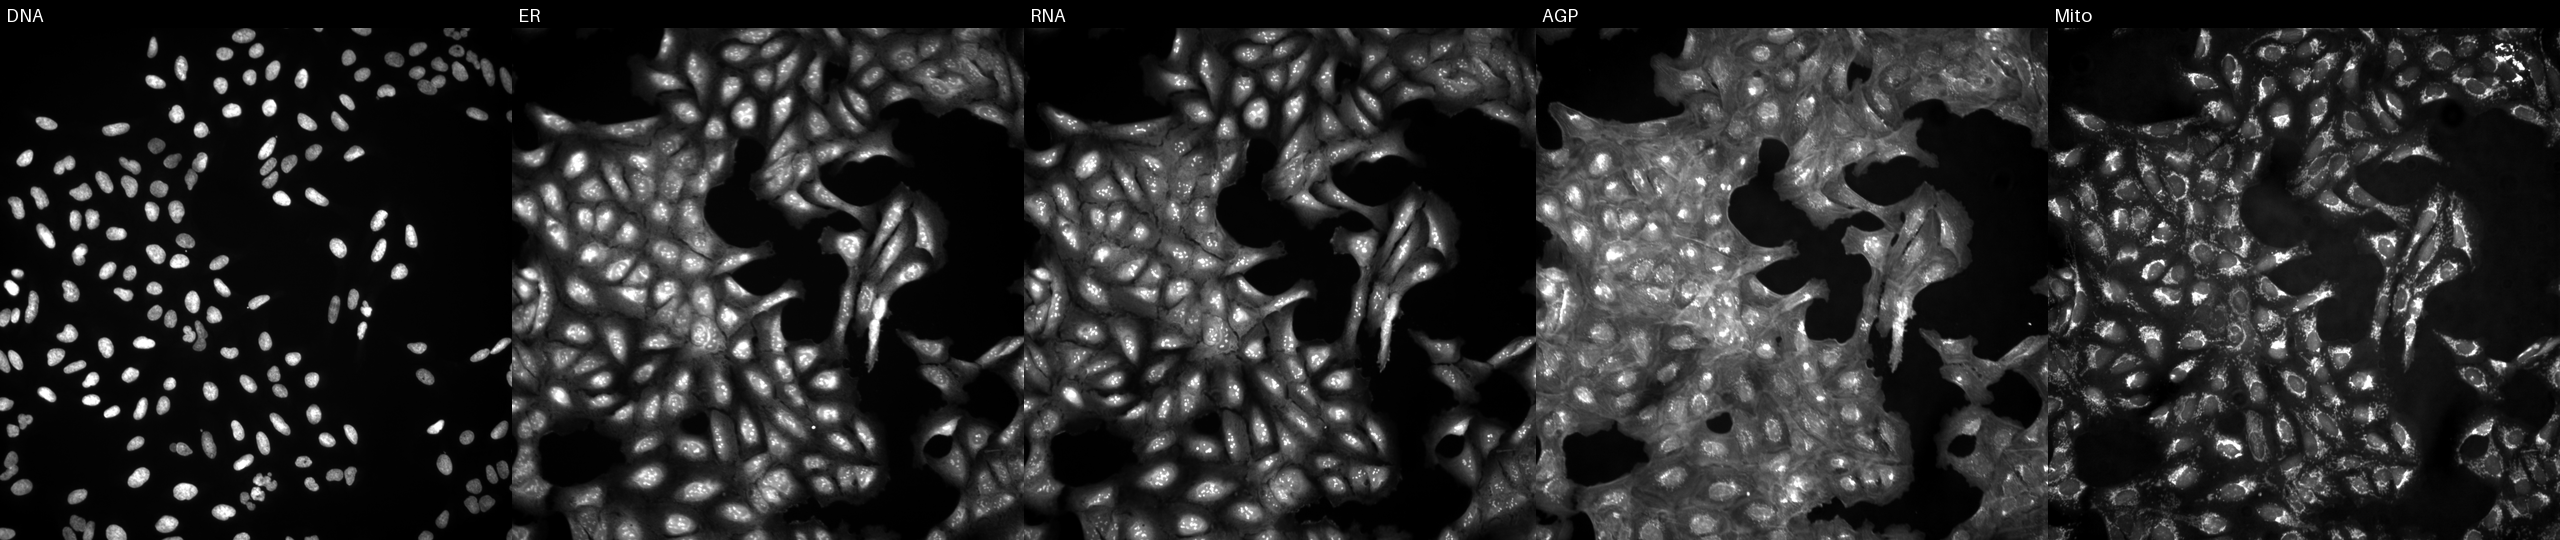
Panels show, left to right, DNA, ER, RNA, AGP, and Mito. U2OS osteosarcoma cells in an empty control well (no perturbation) (JUMP id JCP2022_999999). Cell Painting assay, JUMP-CP dataset.